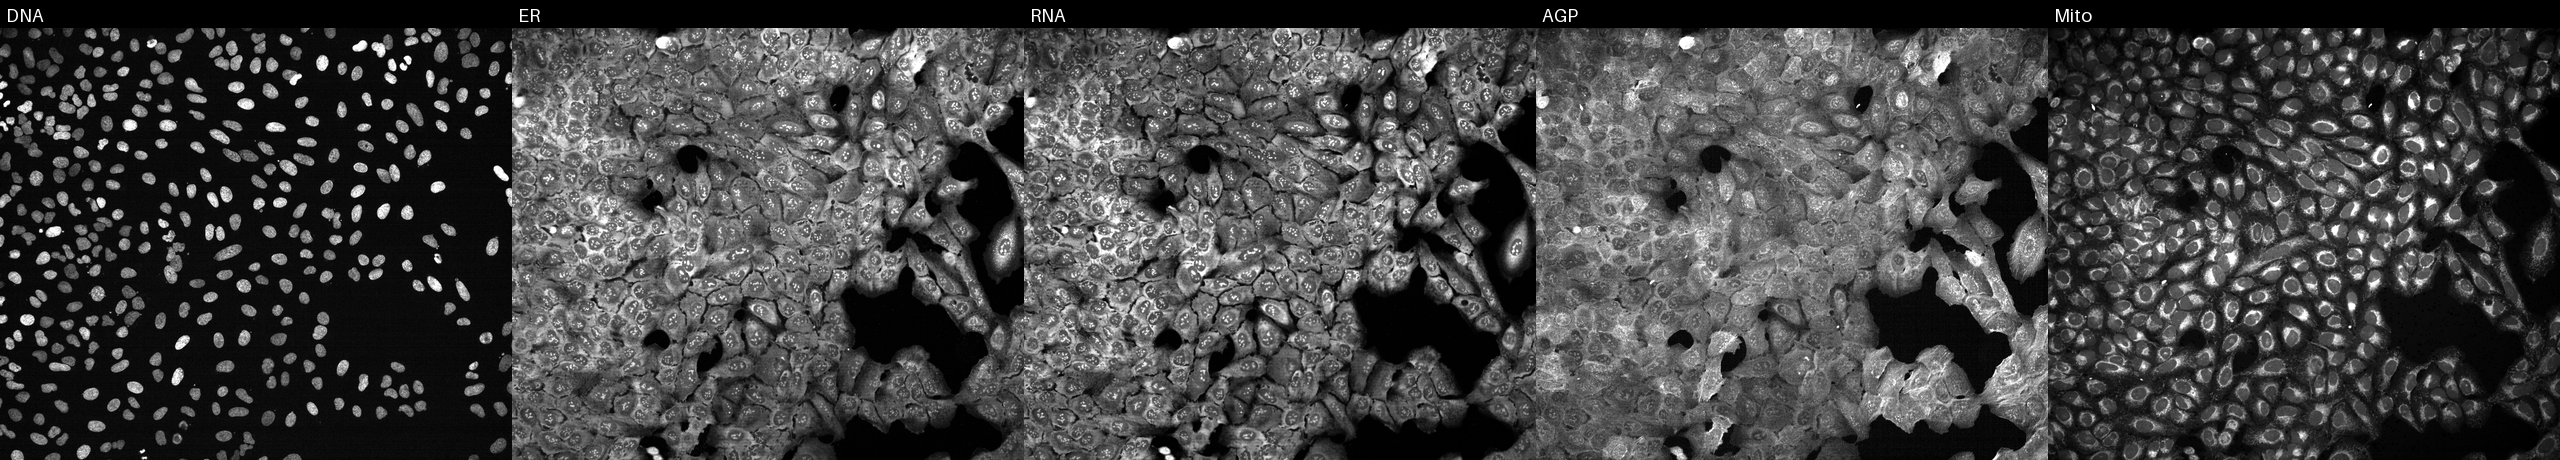
Five-channel Cell Painting image of U2OS cells CRISPR-edited to disrupt B3GNT5 (JUMP id JCP2022_800783). From left to right: DNA (nuclei); ER (endoplasmic reticulum); RNA (nucleoli and cytoplasmic RNA); AGP (actin cytoskeleton, Golgi, and plasma membrane); Mito (mitochondria). Source 13, plate CP-CC9-R2-01, well N09.